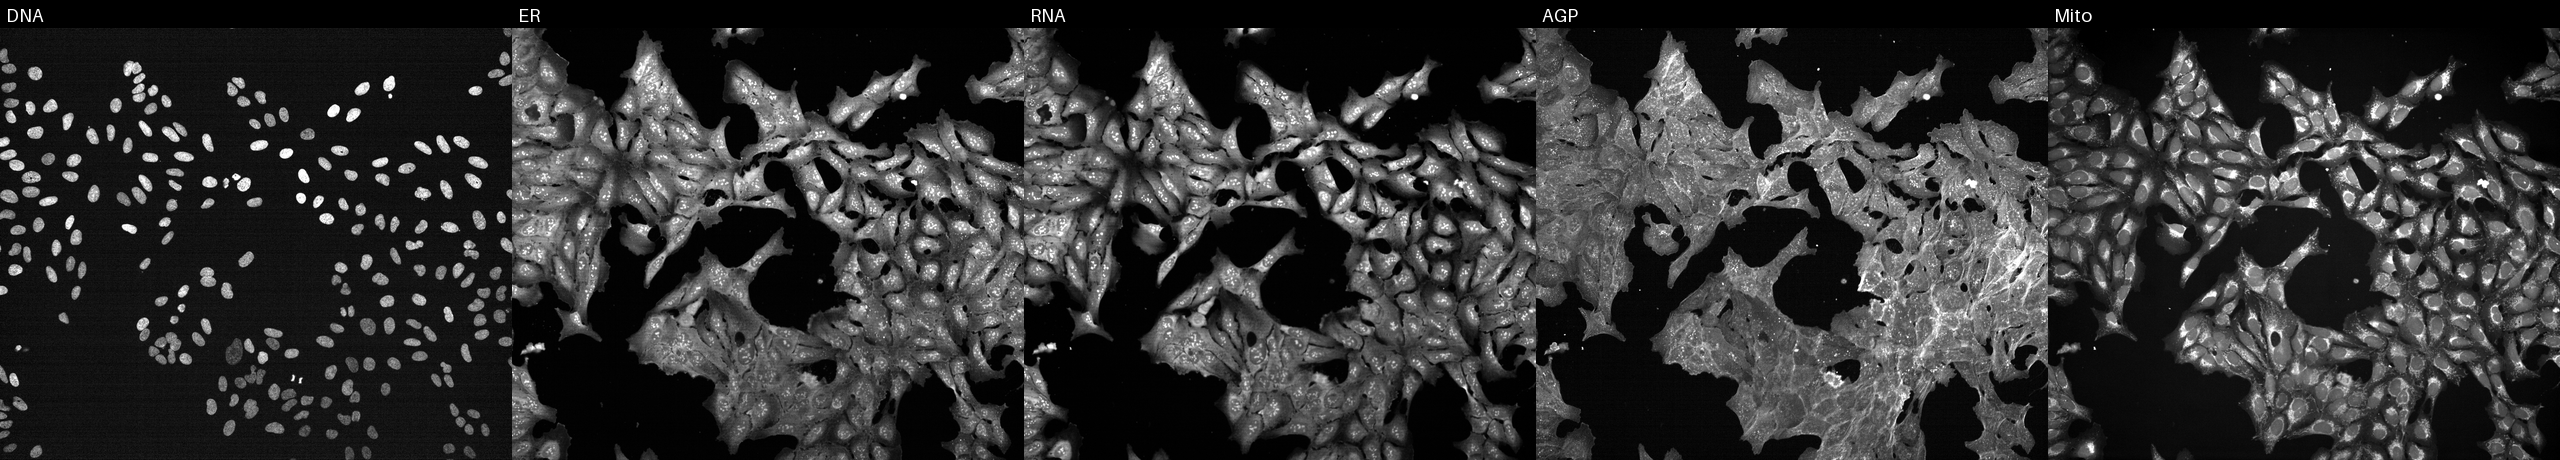
JUMP Cell Painting — TARGET2 plate. U2OS cells exposed to a small-molecule compound (InChIKey KRKNYBCHXYNGOX-UHFFFAOYSA-N). Channels (left→right): DNA (nuclei); ER (endoplasmic reticulum); RNA (nucleoli and cytoplasmic RNA); AGP (actin cytoskeleton, Golgi, and plasma membrane); Mito (mitochondria). Source 7, plate CP3-SC1-25, well L12.